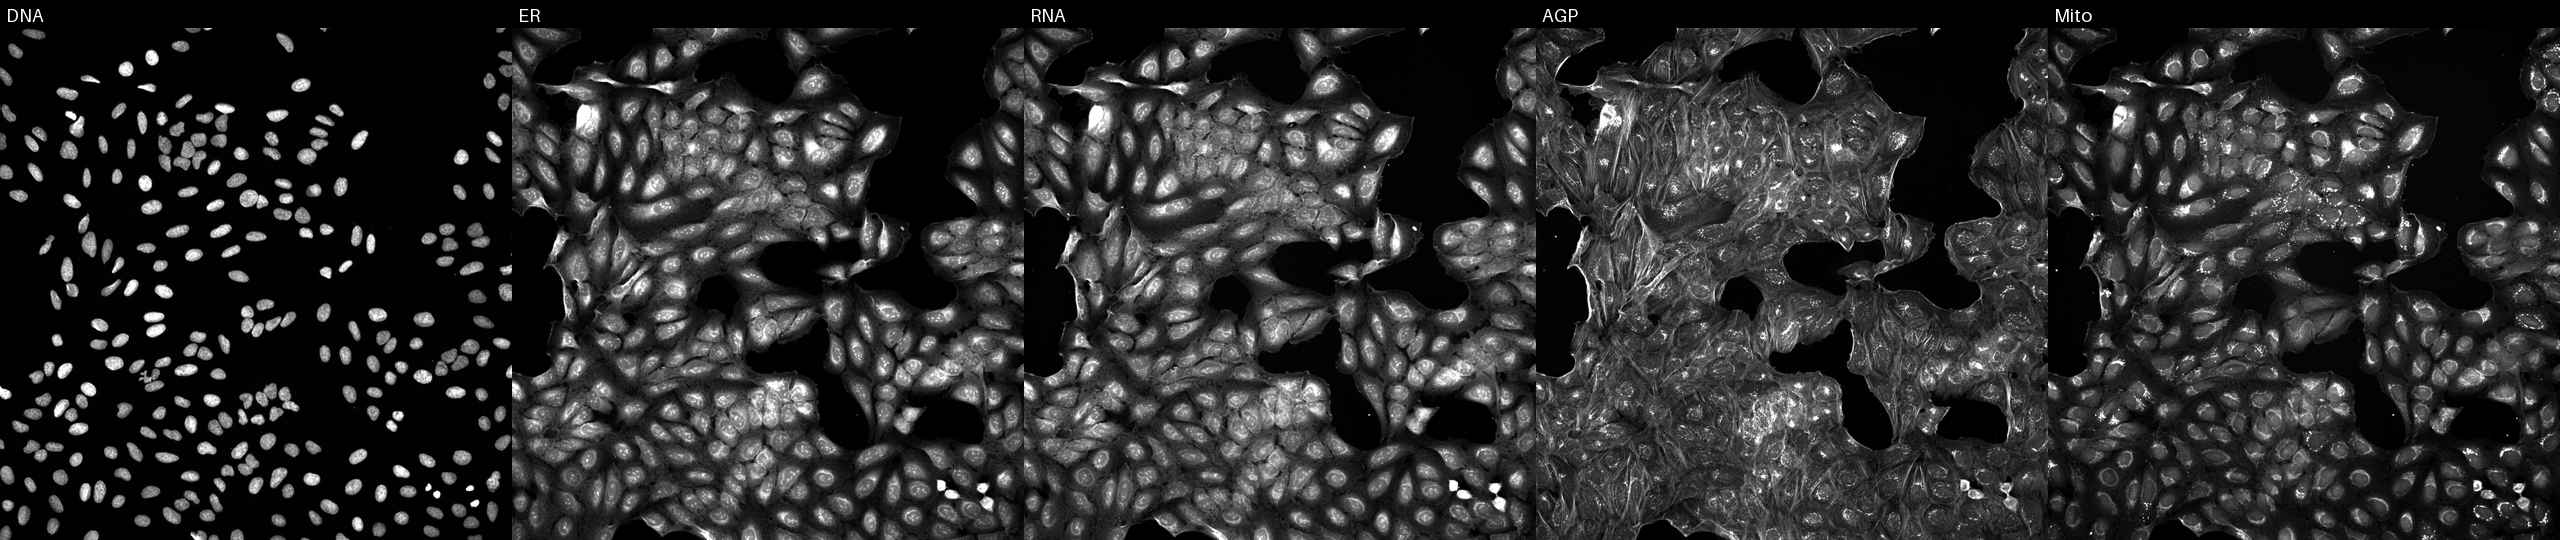
Channels (left→right): Hoechst 33342, concanavalin A, SYTO 14, phalloidin and WGA, MitoTracker. U2OS osteosarcoma cells exposed to a small-molecule compound (InChIKey HWRVQLONHLKNQW-UHFFFAOYSA-N) (JUMP id JCP2022_033083). Cell Painting assay, JUMP-CP dataset.